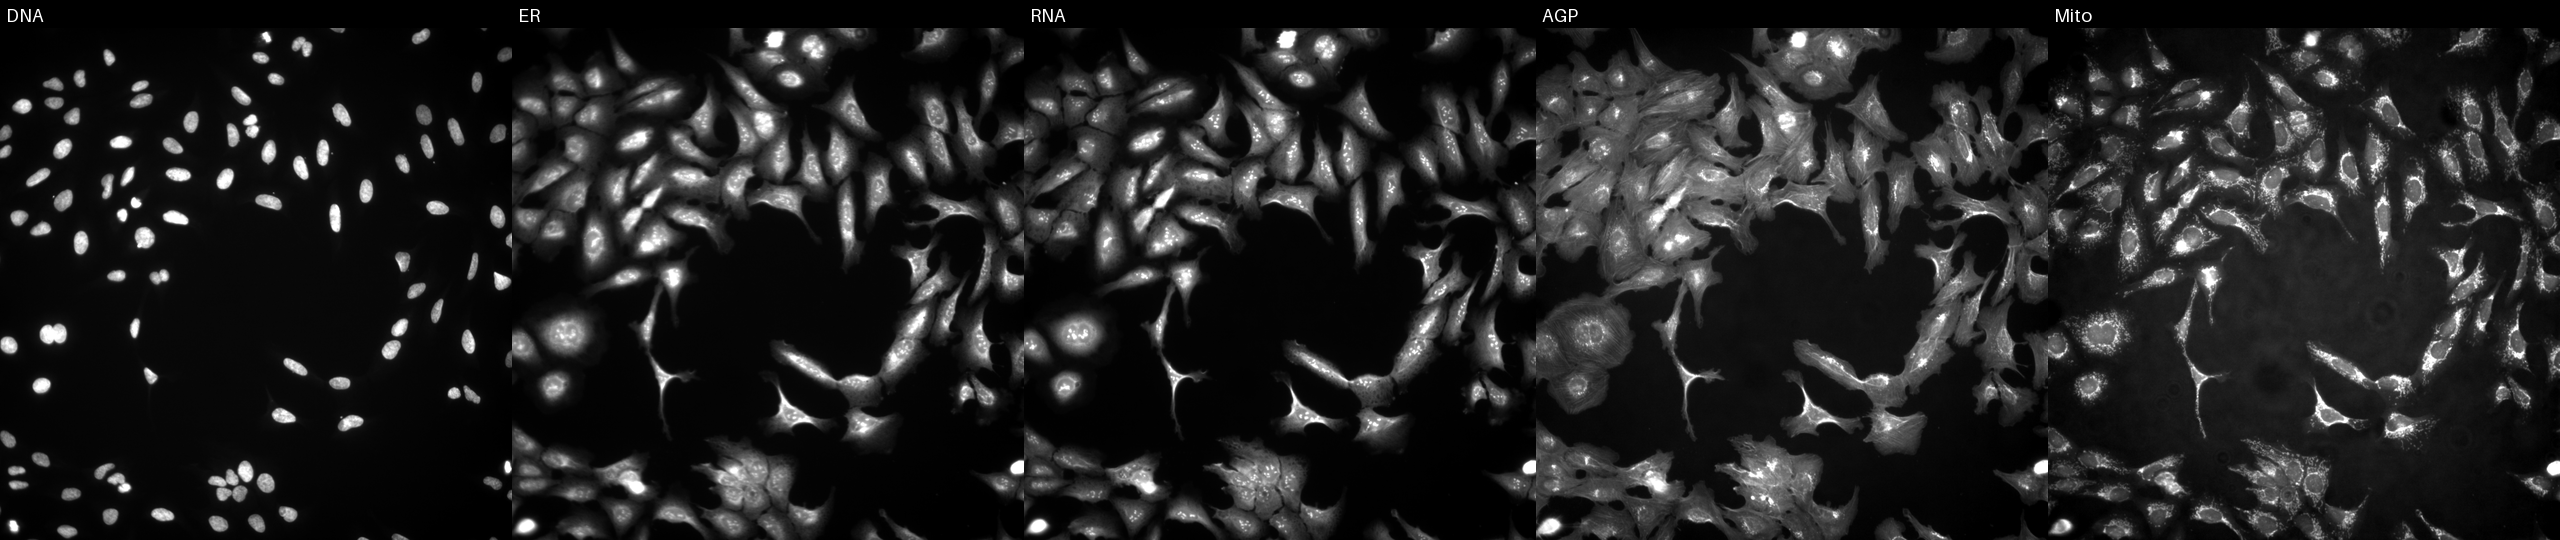
U2OS cells, Cell Painting assay, overexpressing RFPL4B via ORF transduction. Channels (left→right): Hoechst 33342, concanavalin A, SYTO 14, phalloidin and WGA, MitoTracker. Each panel is percentile-stretched 16-bit fluorescence. Source 4, plate BR00123509, well M02.